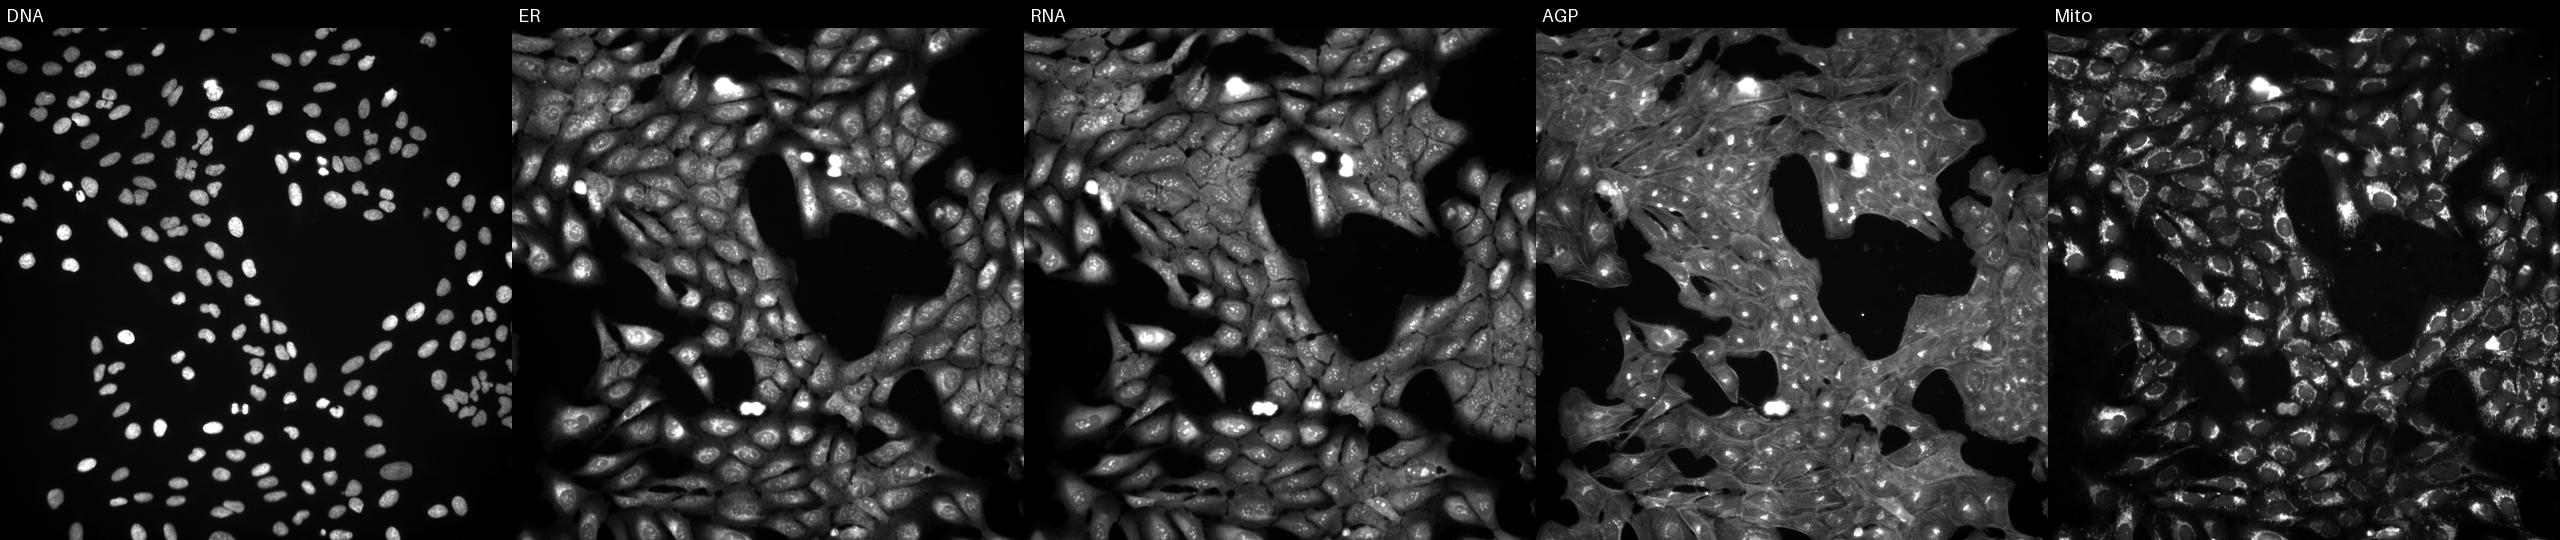
JUMP Cell Painting — COMPOUND plate. U2OS cells exposed to a small-molecule compound (InChIKey GUGAOFSHCGOMMW-UHFFFAOYSA-N). The five panels, left to right, show Hoechst 33342, concanavalin A, SYTO 14, phalloidin and WGA, MitoTracker. Source 3, plate BR5867a3, well E21.